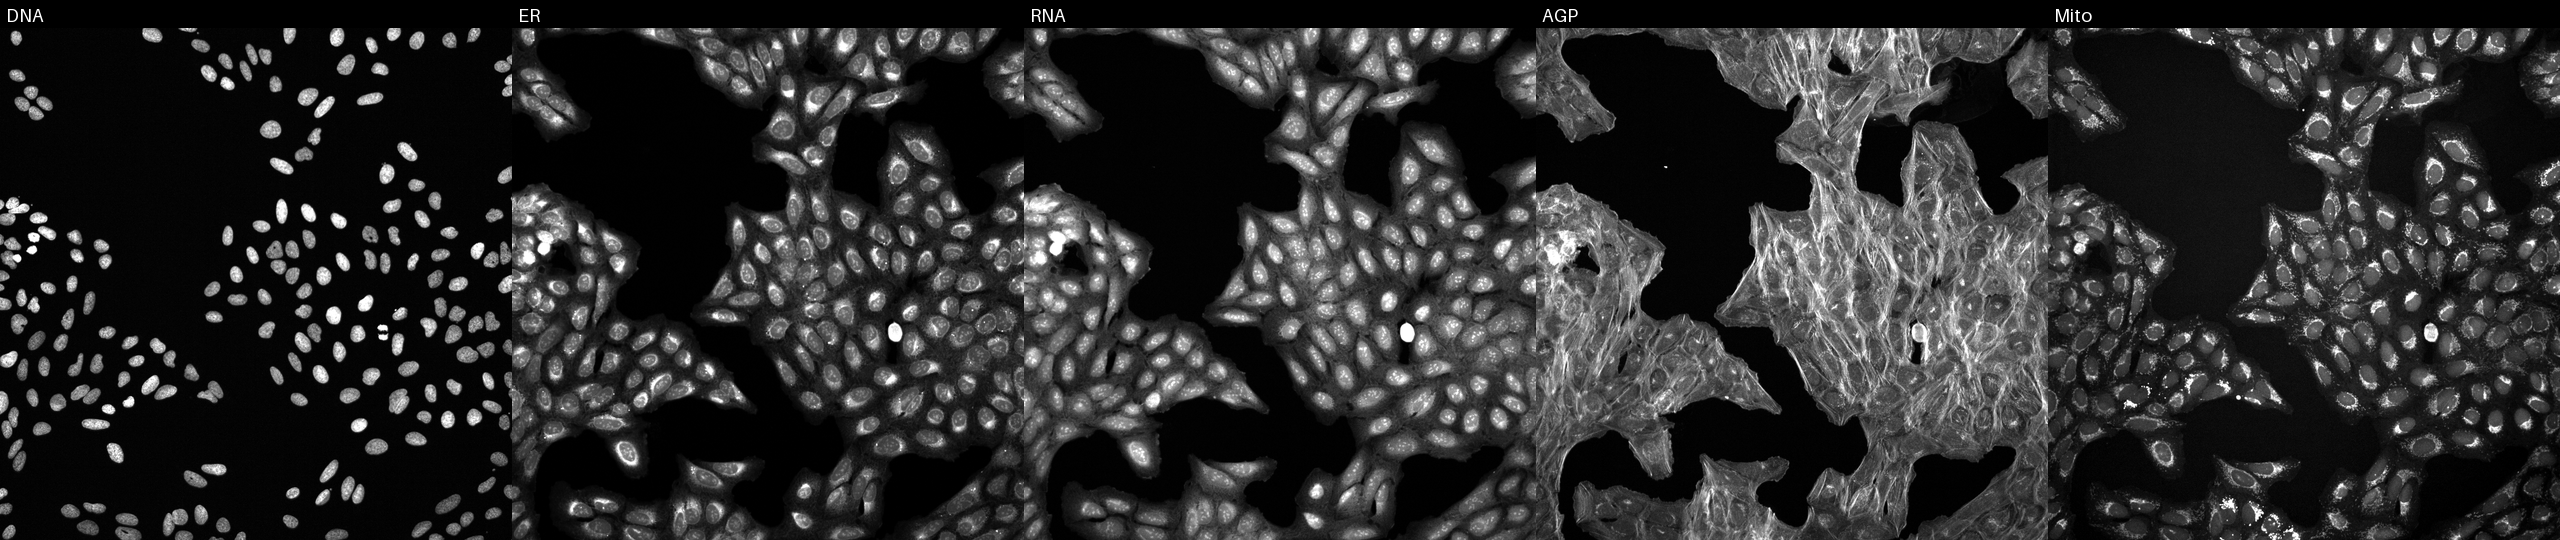
JUMP Cell Painting — COMPOUND plate. U2OS cells exposed to a small-molecule compound (InChIKey BBIGNIIYTXPUKA-UHFFFAOYSA-N) (JUMP id JCP2022_005207). Panels show, left to right, DNA (nuclei); ER (endoplasmic reticulum); RNA (nucleoli and cytoplasmic RNA); AGP (actin cytoskeleton, Golgi, and plasma membrane); Mito (mitochondria).